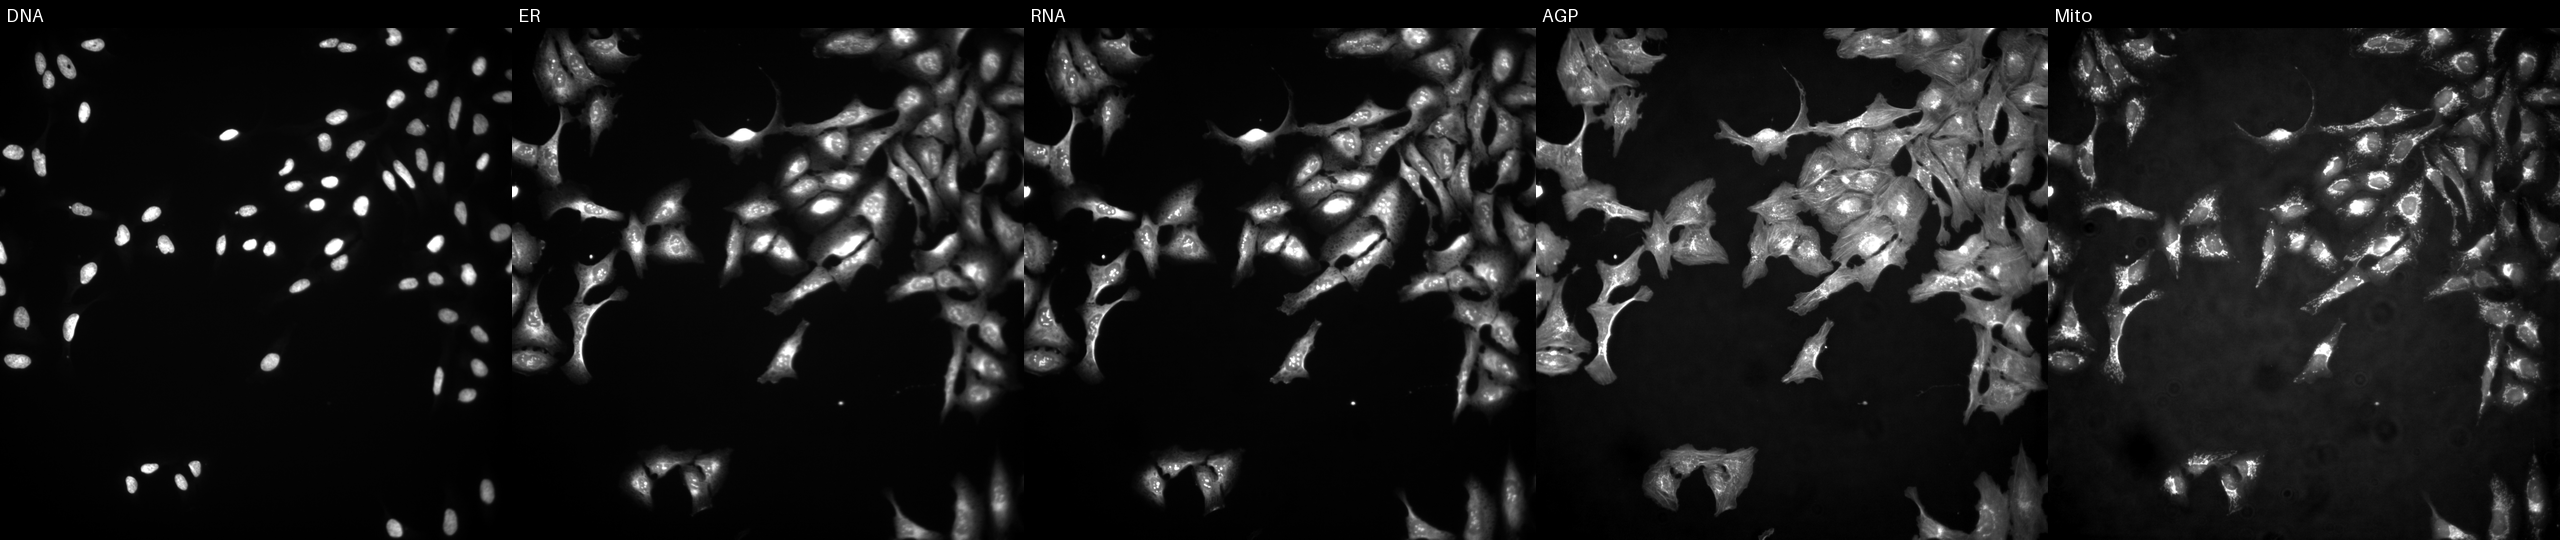
This image strip shows the five Cell Painting channels for a single field of U2OS cells overexpressing MSH4 via ORF transduction. Channels (left→right): DNA, ER, RNA, AGP, and Mito.